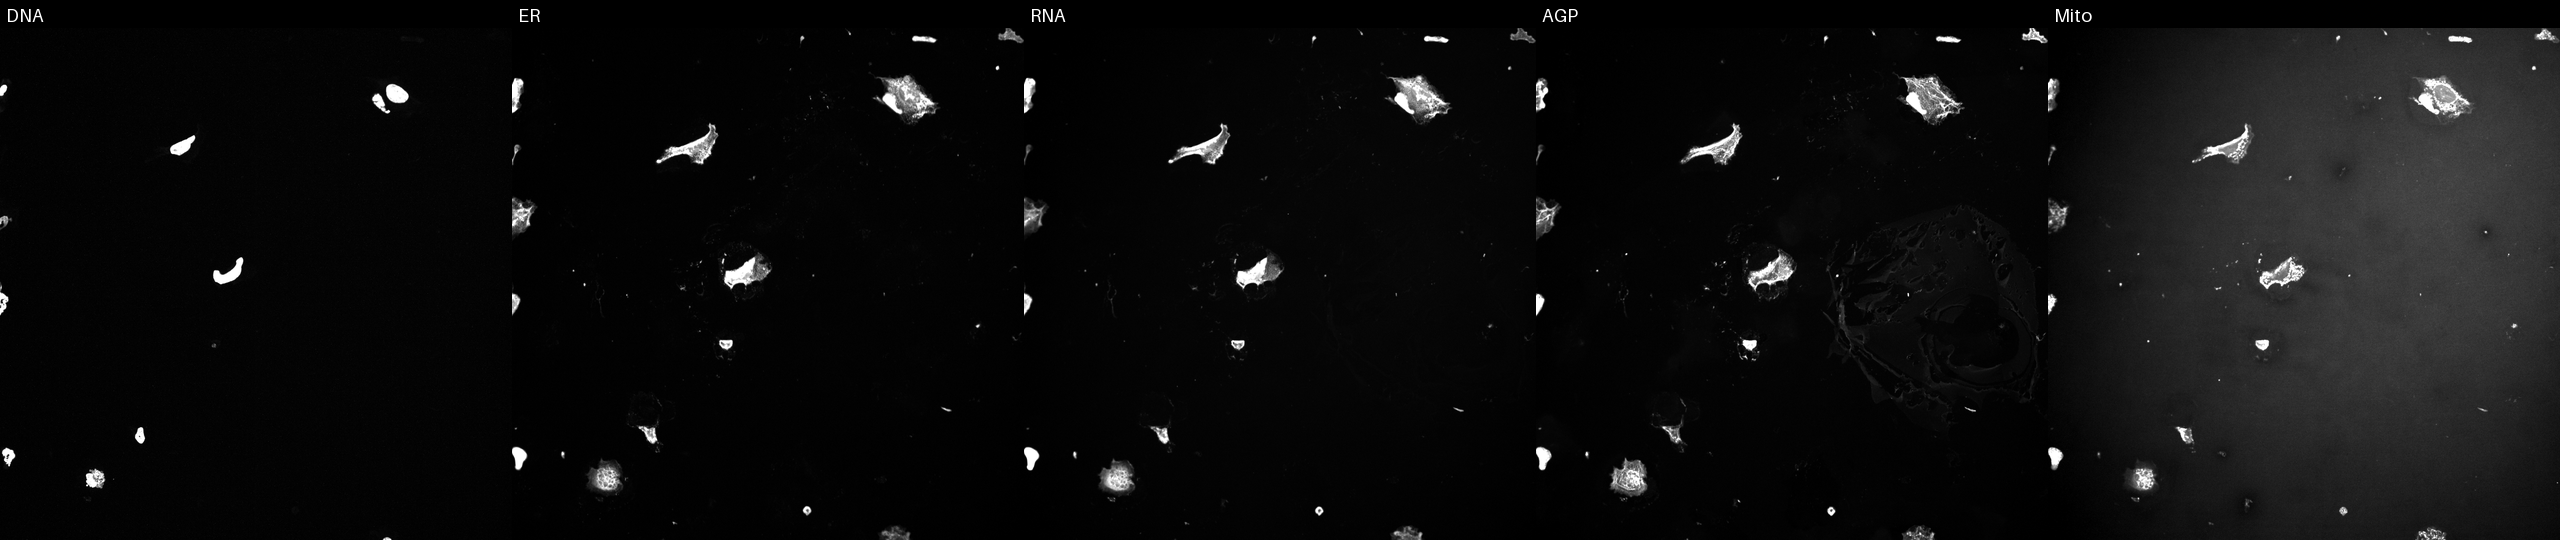
Five-channel Cell Painting image of U2OS cells treated with a small-molecule compound (InChIKey MTJHLONVHHPNSI-UHFFFAOYSA-N) (JUMP id JCP2022_056401). Channels (left→right): DNA, ER, RNA, AGP, and Mito.